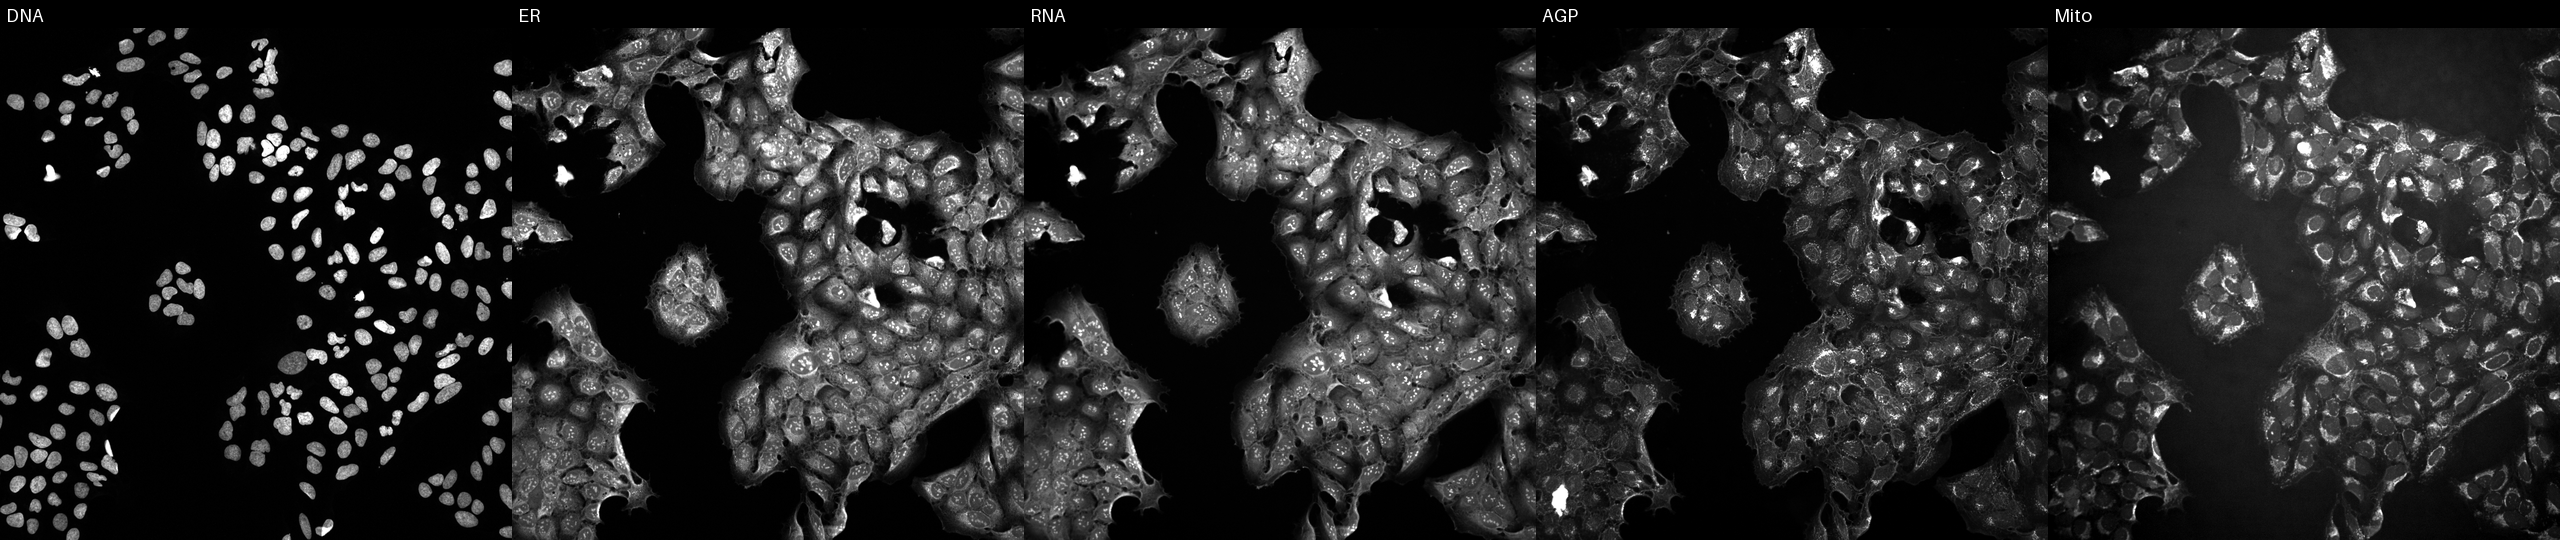
Five-channel Cell Painting image of U2OS cells treated with a small-molecule compound. Channels (left→right): Hoechst 33342, concanavalin A, SYTO 14, phalloidin and WGA, MitoTracker. Source 10, plate Dest210803-153958, well N03.